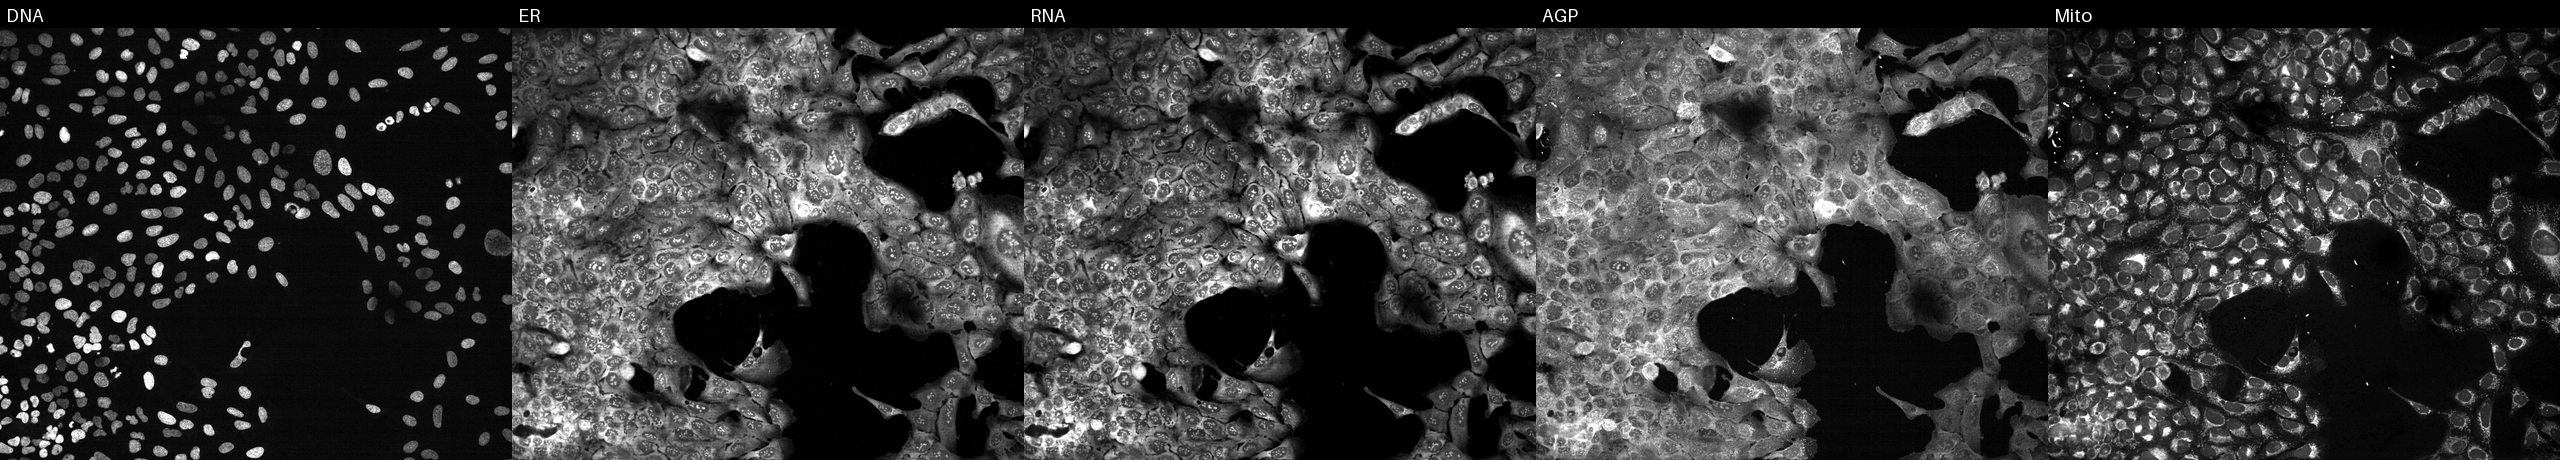
Channels (left→right): DNA (nuclei); ER (endoplasmic reticulum); RNA (nucleoli and cytoplasmic RNA); AGP (actin cytoskeleton, Golgi, and plasma membrane); Mito (mitochondria). U2OS osteosarcoma cells CRISPR-edited to disrupt PADI3 (JUMP id JCP2022_804880). Cell Painting assay, JUMP-CP dataset.